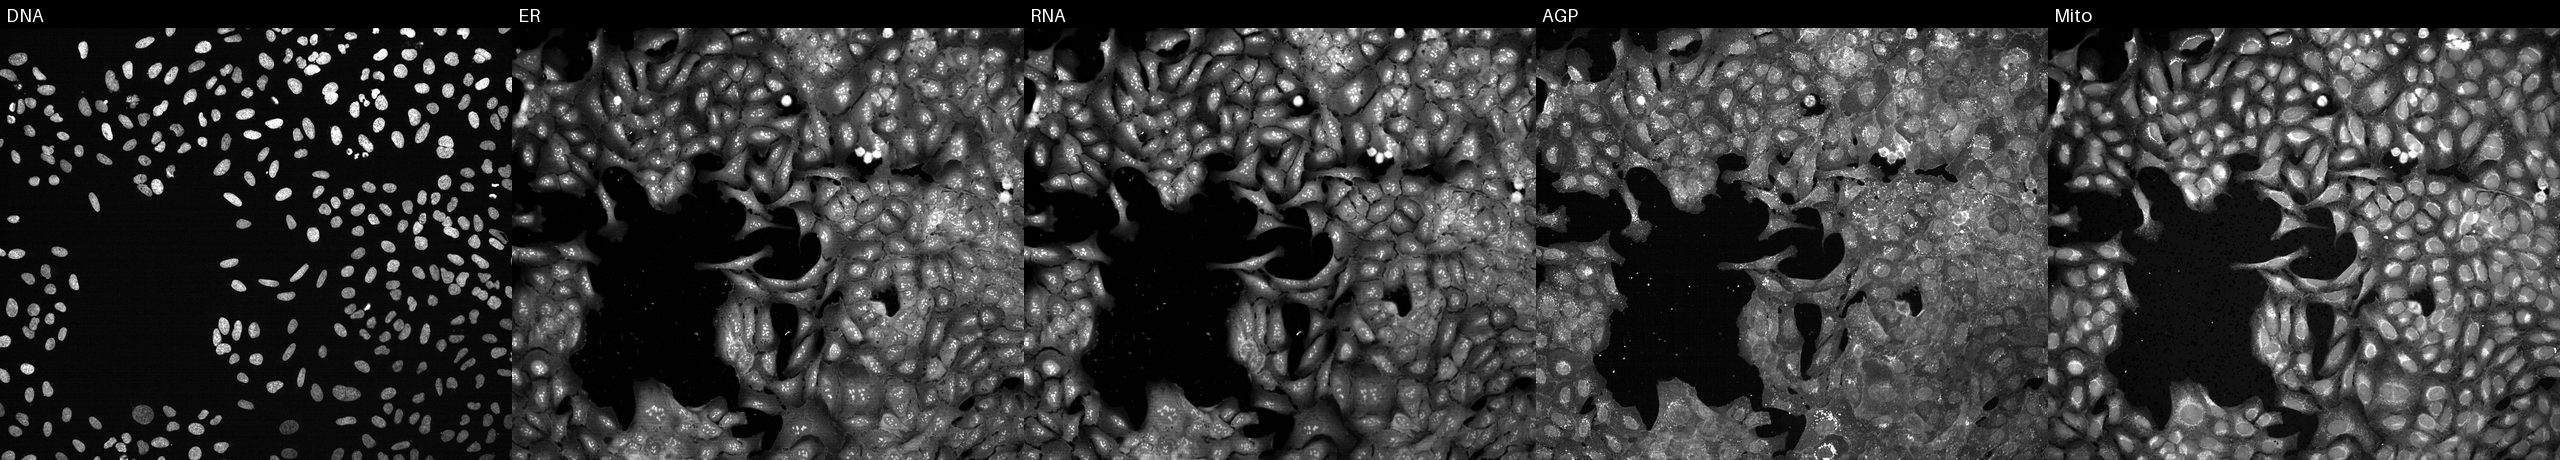
This image strip shows the five Cell Painting channels for a single field of U2OS cells following CRISPR knockout of HBS1L. Channels (left→right): DNA, ER, RNA, AGP, and Mito.